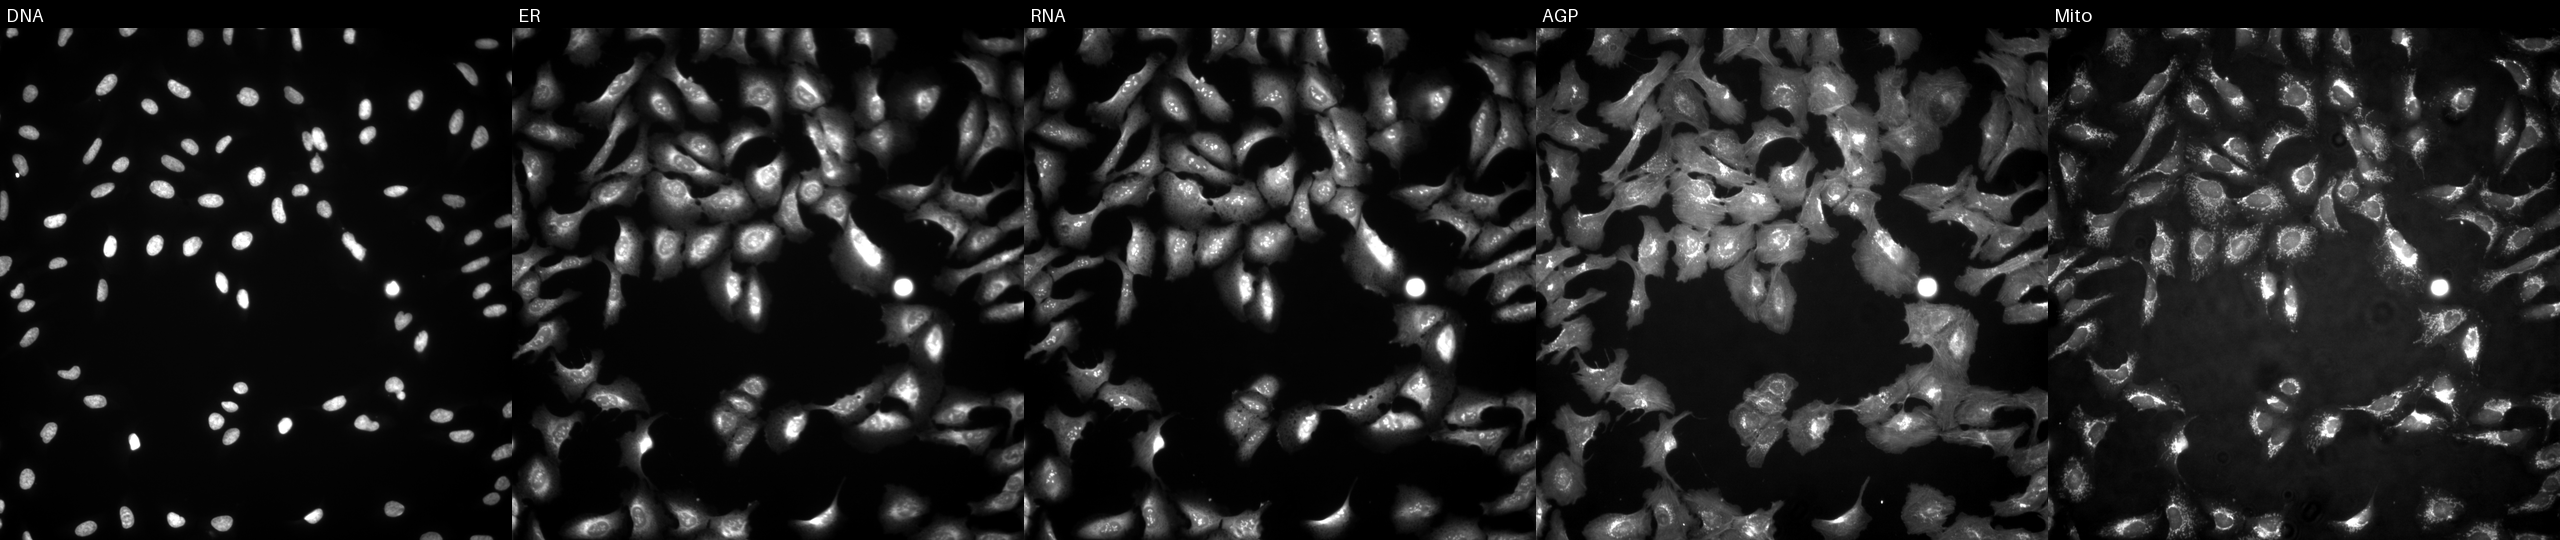
Five-channel Cell Painting image of U2OS cells with PI15 overexpressed (ORF) (JUMP id JCP2022_902989). From left to right: DNA, ER, RNA, AGP, and Mito.